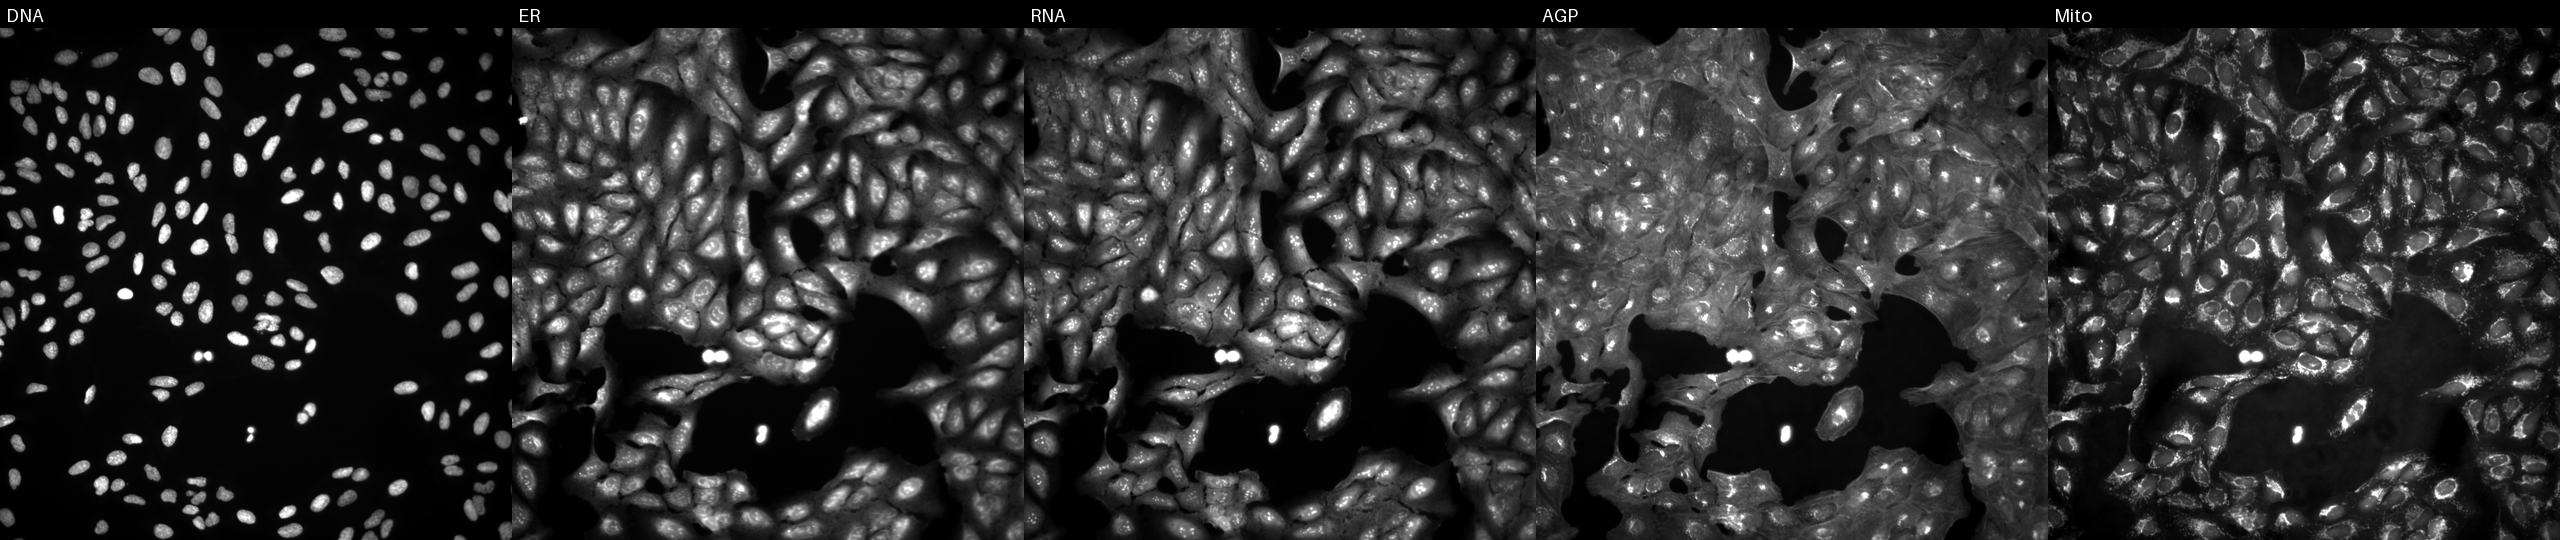
Five-channel Cell Painting image of U2OS cells untreated (empty-well control). Channels (left→right): Hoechst 33342, concanavalin A, SYTO 14, phalloidin and WGA, MitoTracker. Source 4, plate BR00123946, well K20.